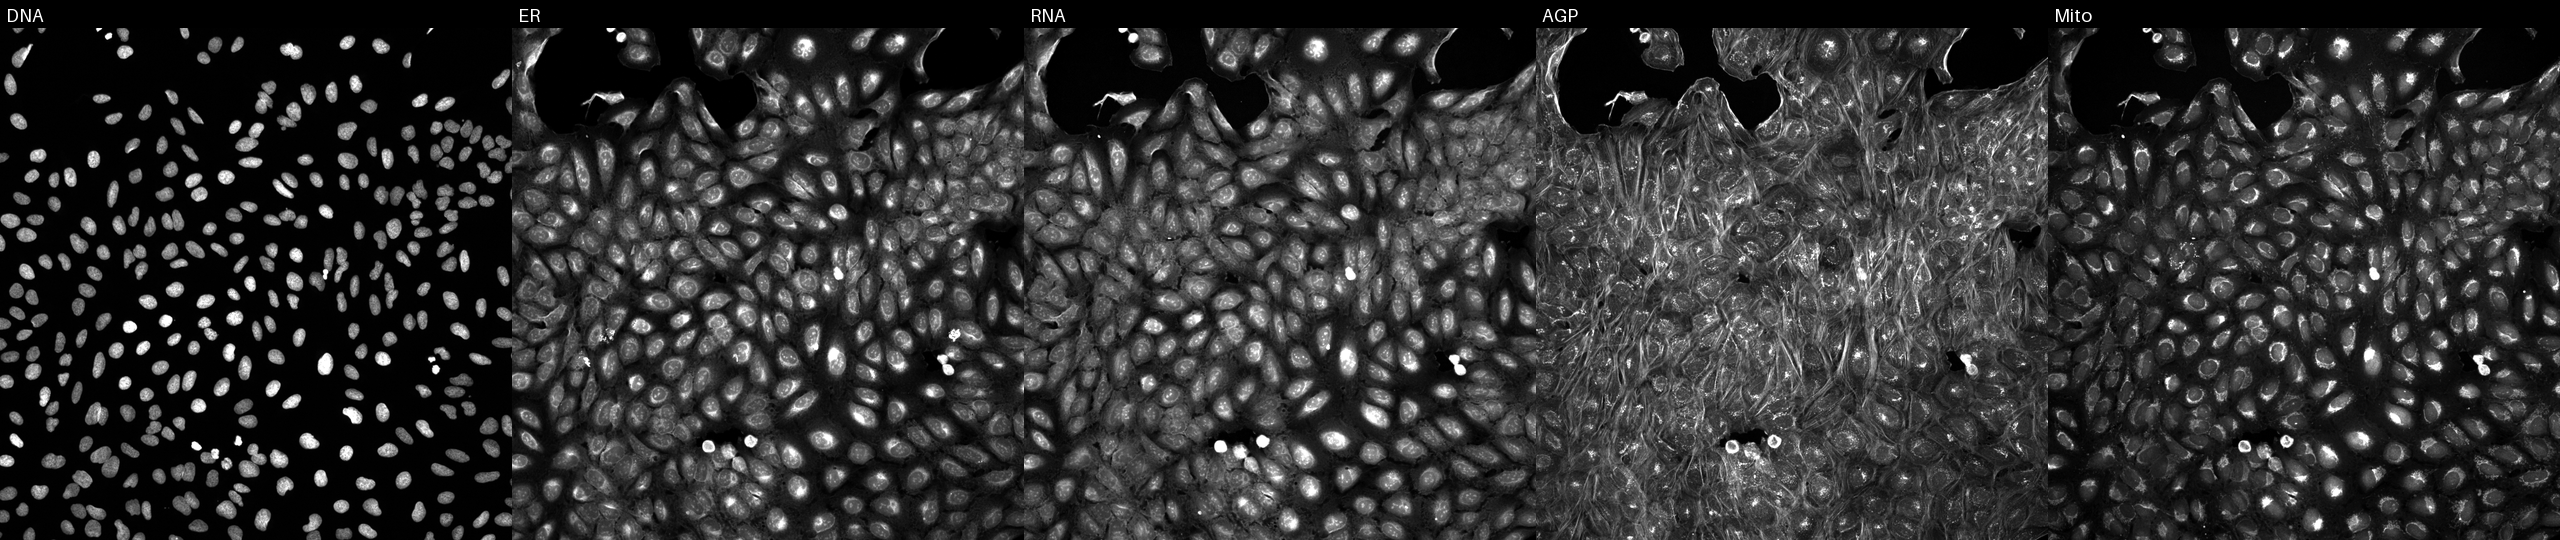
U2OS cells, Cell Painting assay, treated with DMSO vehicle only (negative control) (JUMP id JCP2022_033924). From left to right: DNA, ER, RNA, AGP, and Mito. Each panel is percentile-stretched 16-bit fluorescence. Source 5, plate ACPJUM051, well F21.